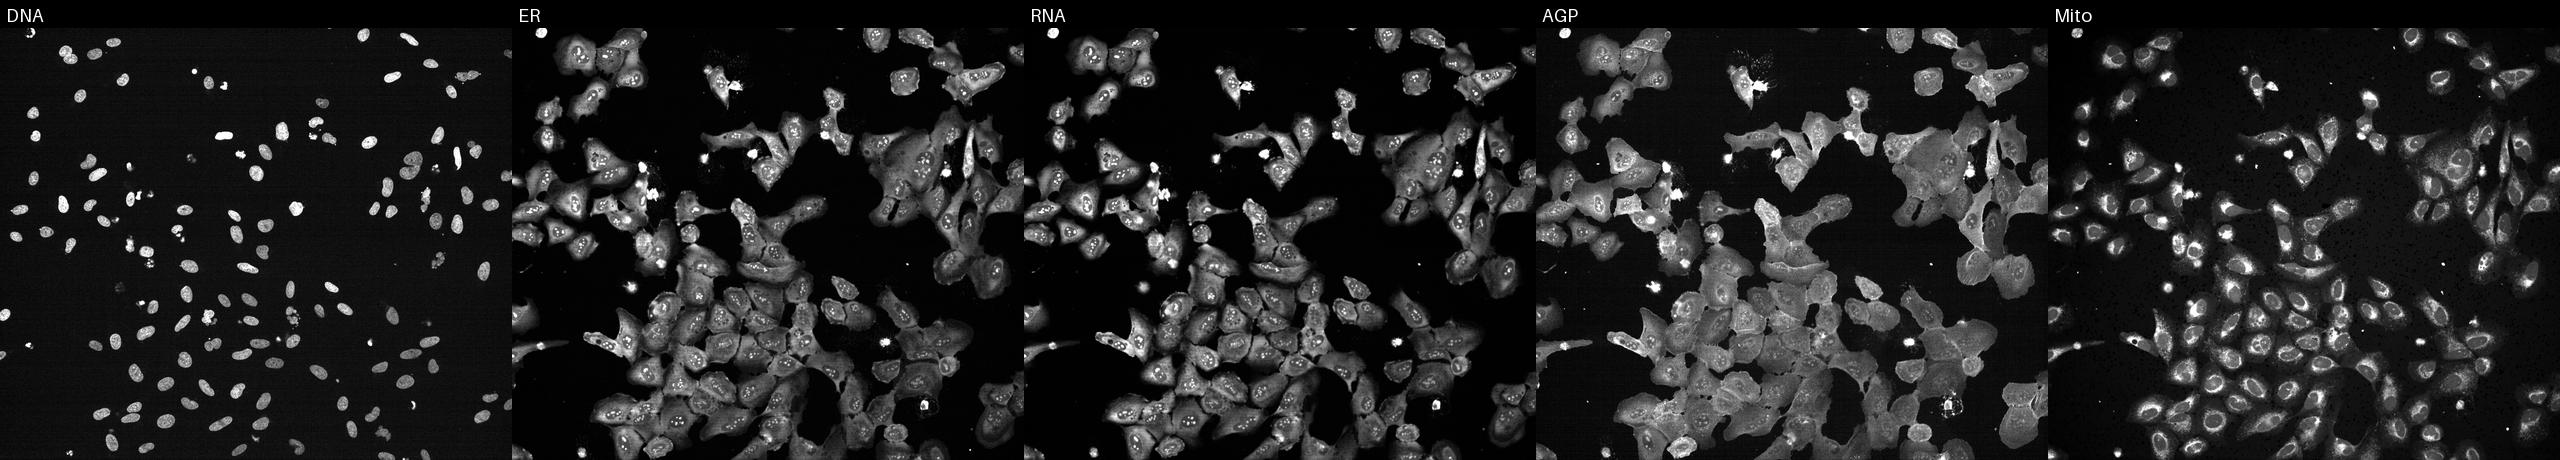
Channels (left→right): Hoechst 33342, concanavalin A, SYTO 14, phalloidin and WGA, MitoTracker. U2OS osteosarcoma cells exposed to the positive-control compound TC-S-7004 (JUMP id JCP2022_012818). Cell Painting assay, JUMP-CP dataset. Source 13, plate CP-CC9-R2-02, well L24.